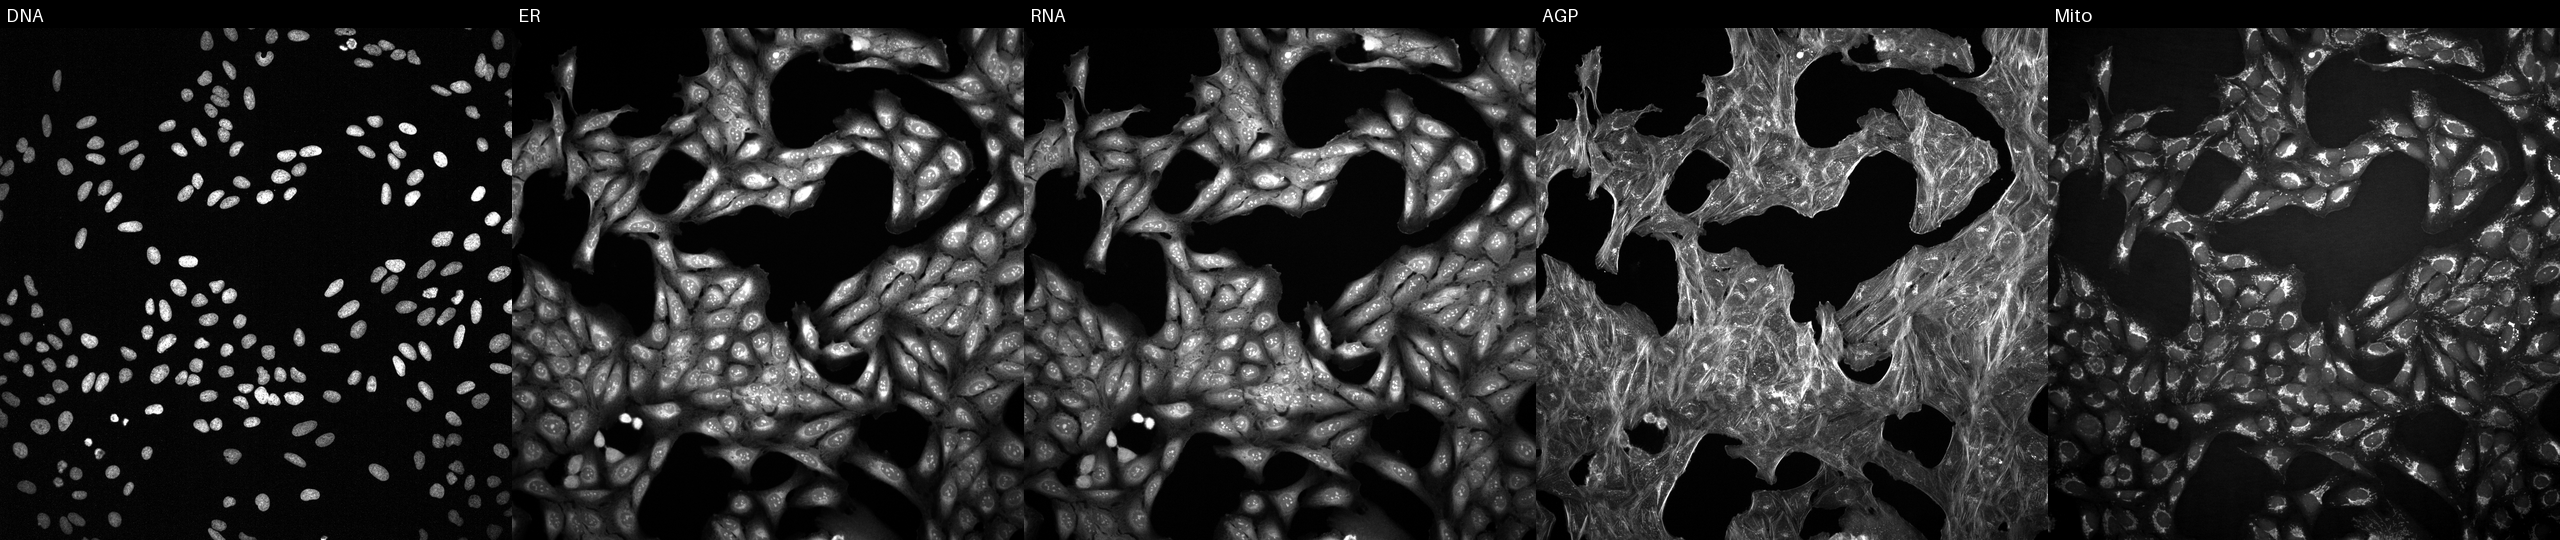
JUMP Cell Painting — TARGET2 plate. U2OS cells exposed to DMSO alone as a negative control. Panels show, left to right, Hoechst 33342, concanavalin A, SYTO 14, phalloidin and WGA, MitoTracker. Source 2, plate 1053600674, well H06.